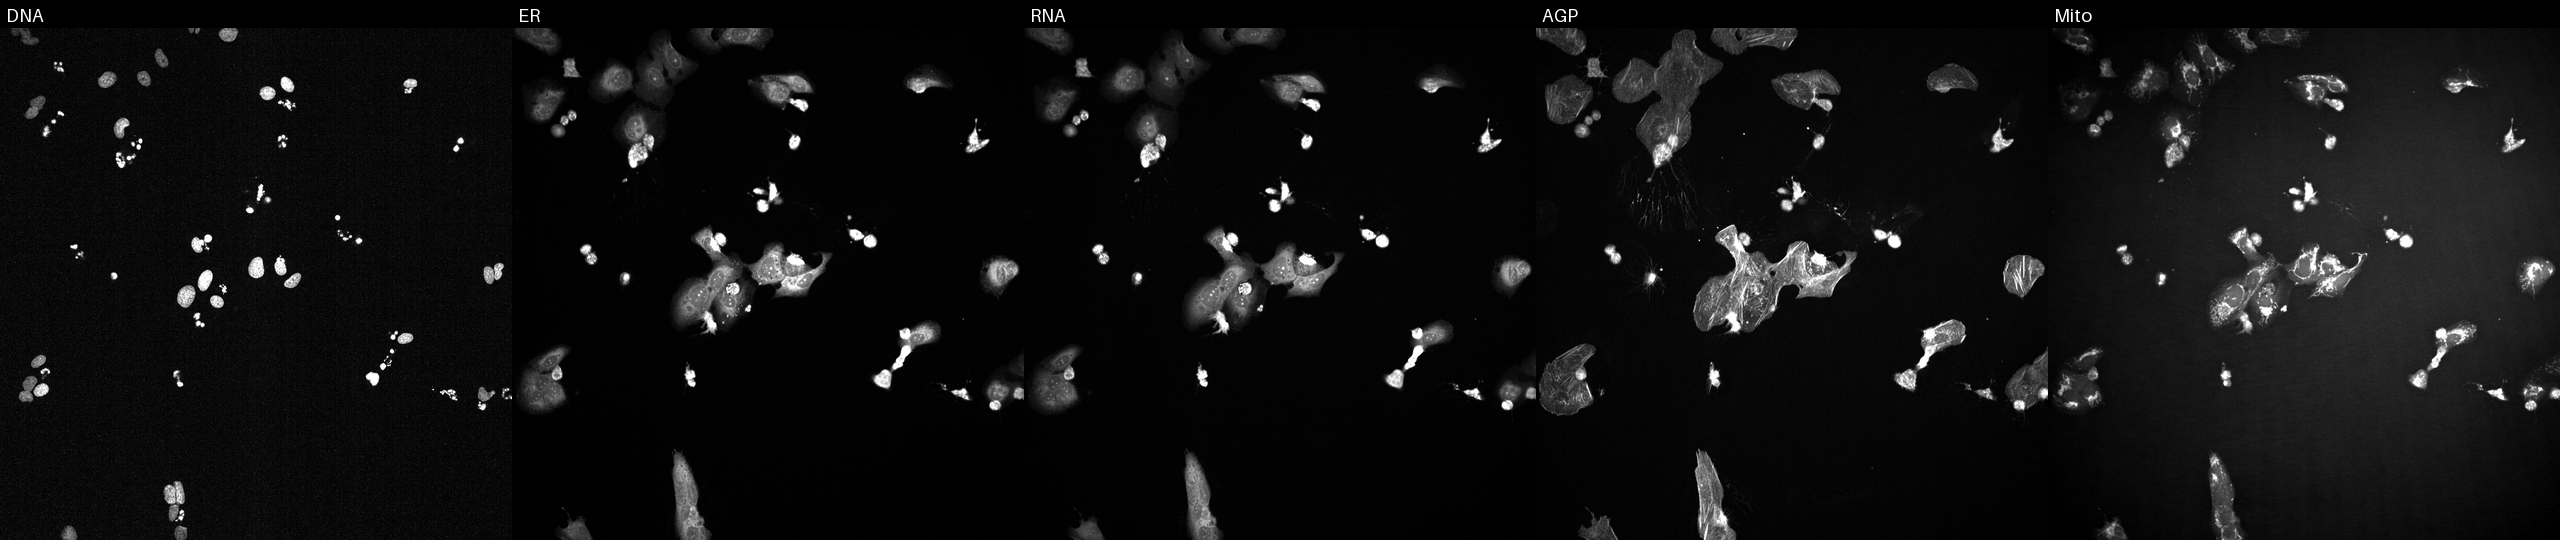
This image strip shows the five Cell Painting channels for a single field of U2OS cells perturbed with a small-molecule compound (InChIKey RVAQIUULWULRNW-UHFFFAOYSA-N) (JUMP id JCP2022_080920). Panels show, left to right, DNA, ER, RNA, AGP, and Mito.